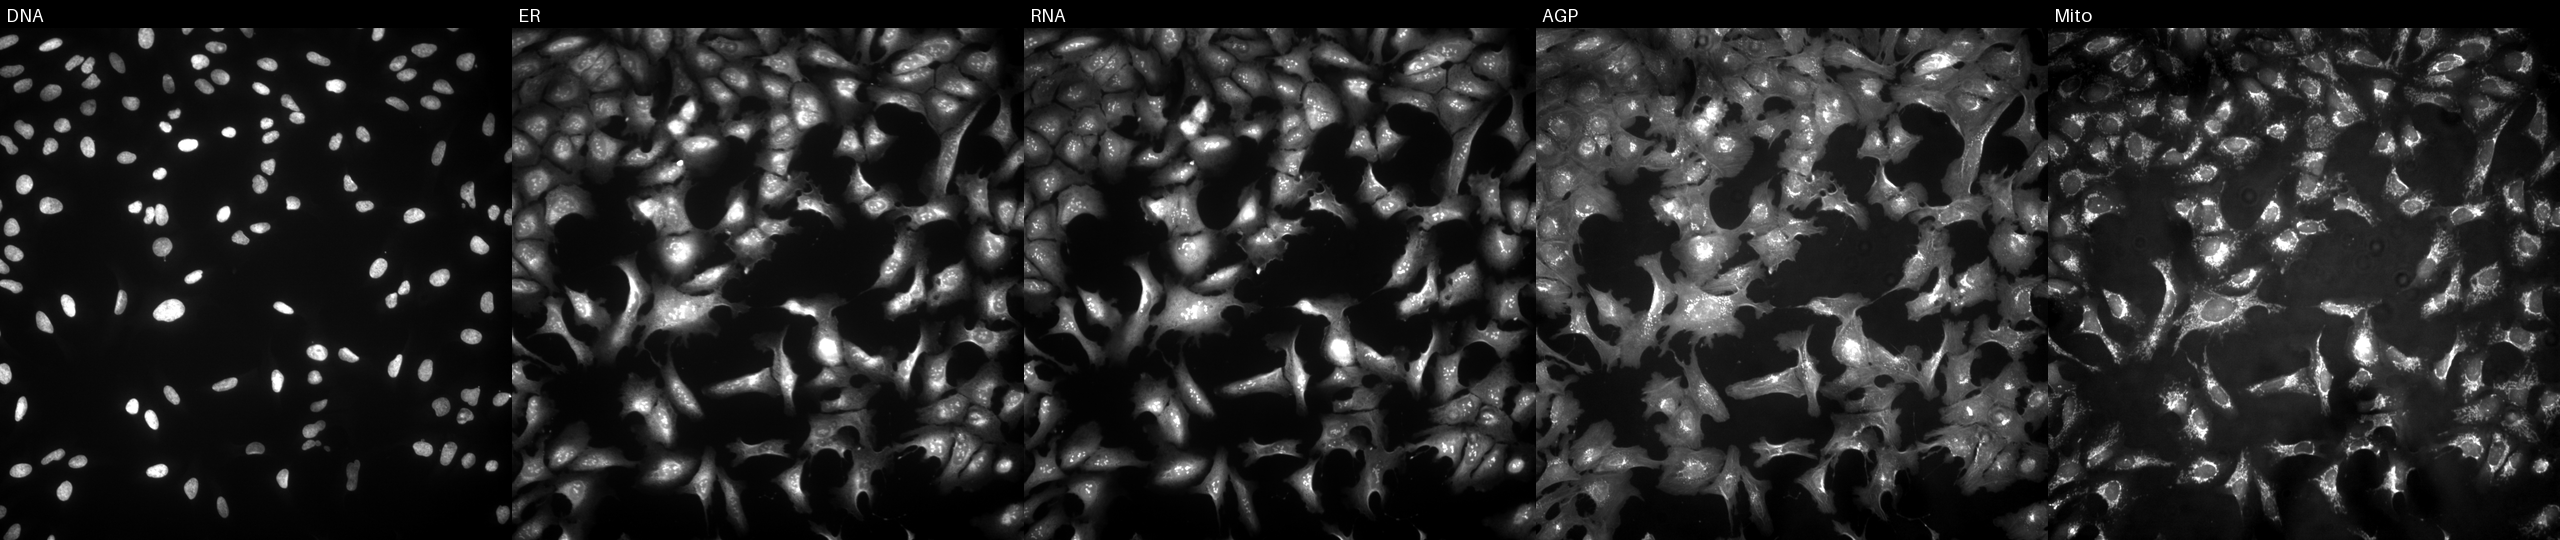
This image strip shows the five Cell Painting channels for a single field of U2OS cells transduced with an ORF construct for PGLYRP3. Panels show, left to right, DNA, ER, RNA, AGP, and Mito.